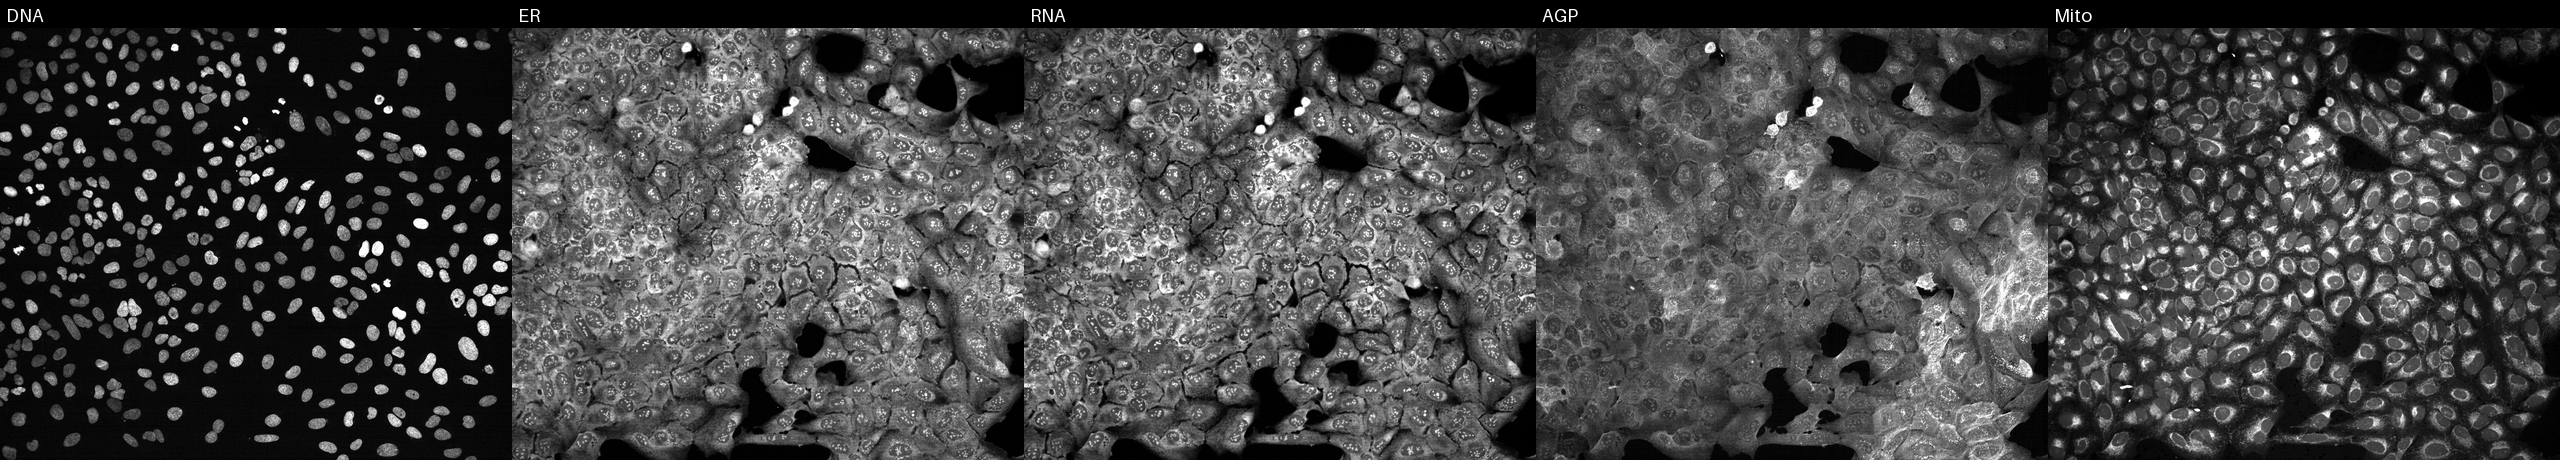
Channels (left→right): DNA, ER, RNA, AGP, and Mito. U2OS osteosarcoma cells with TLR1 knocked out by CRISPR (JUMP id JCP2022_807109). Cell Painting assay, JUMP-CP dataset. Source 13, plate CP-CC9-R2-01, well M07.